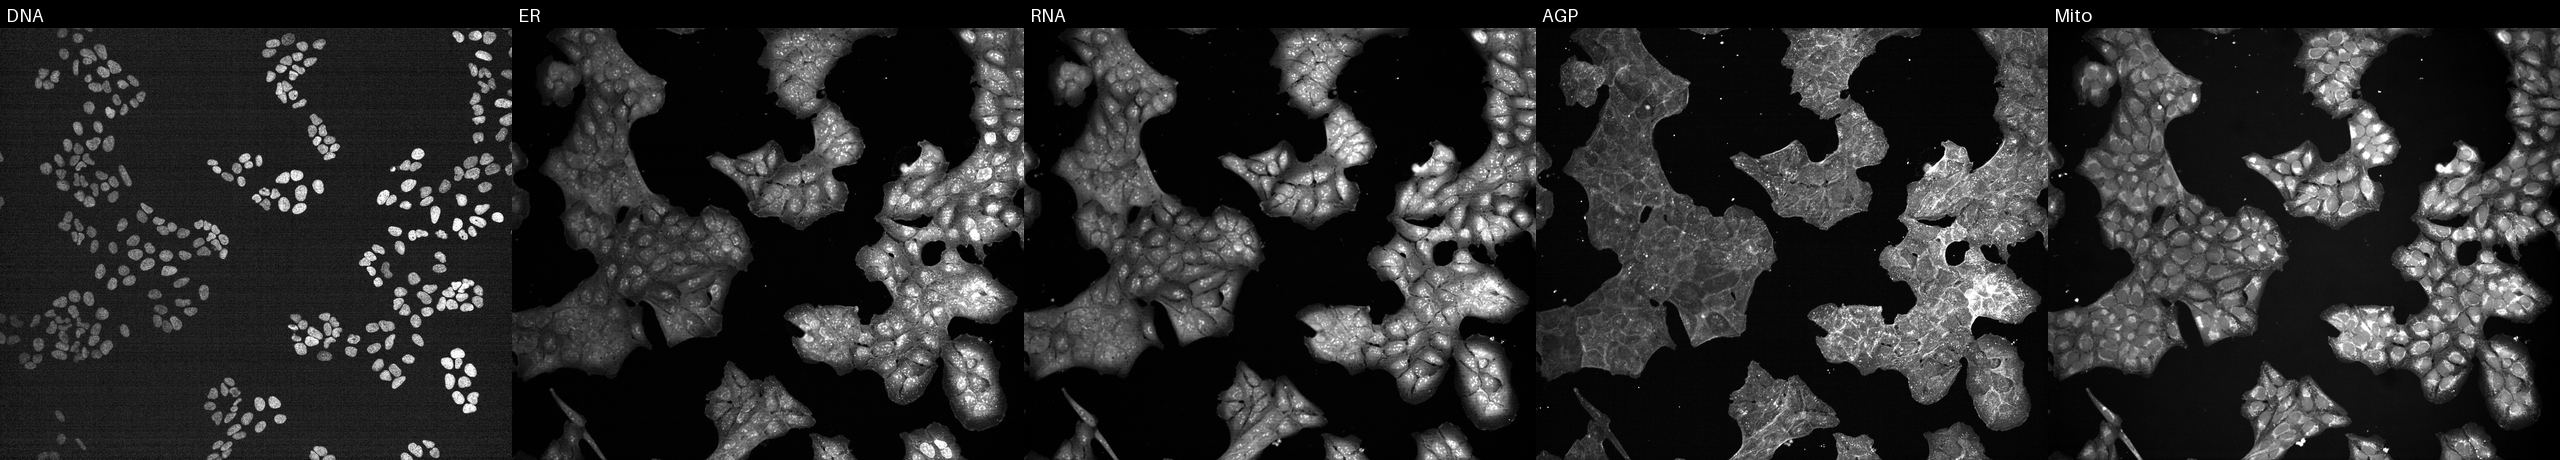
JUMP Cell Painting — TARGET2 plate. U2OS cells perturbed with a small-molecule compound (InChIKey PBBRWFOVCUAONR-UHFFFAOYSA-N) (JUMP id JCP2022_067432). The five panels, left to right, show DNA (nuclei); ER (endoplasmic reticulum); RNA (nucleoli and cytoplasmic RNA); AGP (actin cytoskeleton, Golgi, and plasma membrane); Mito (mitochondria).